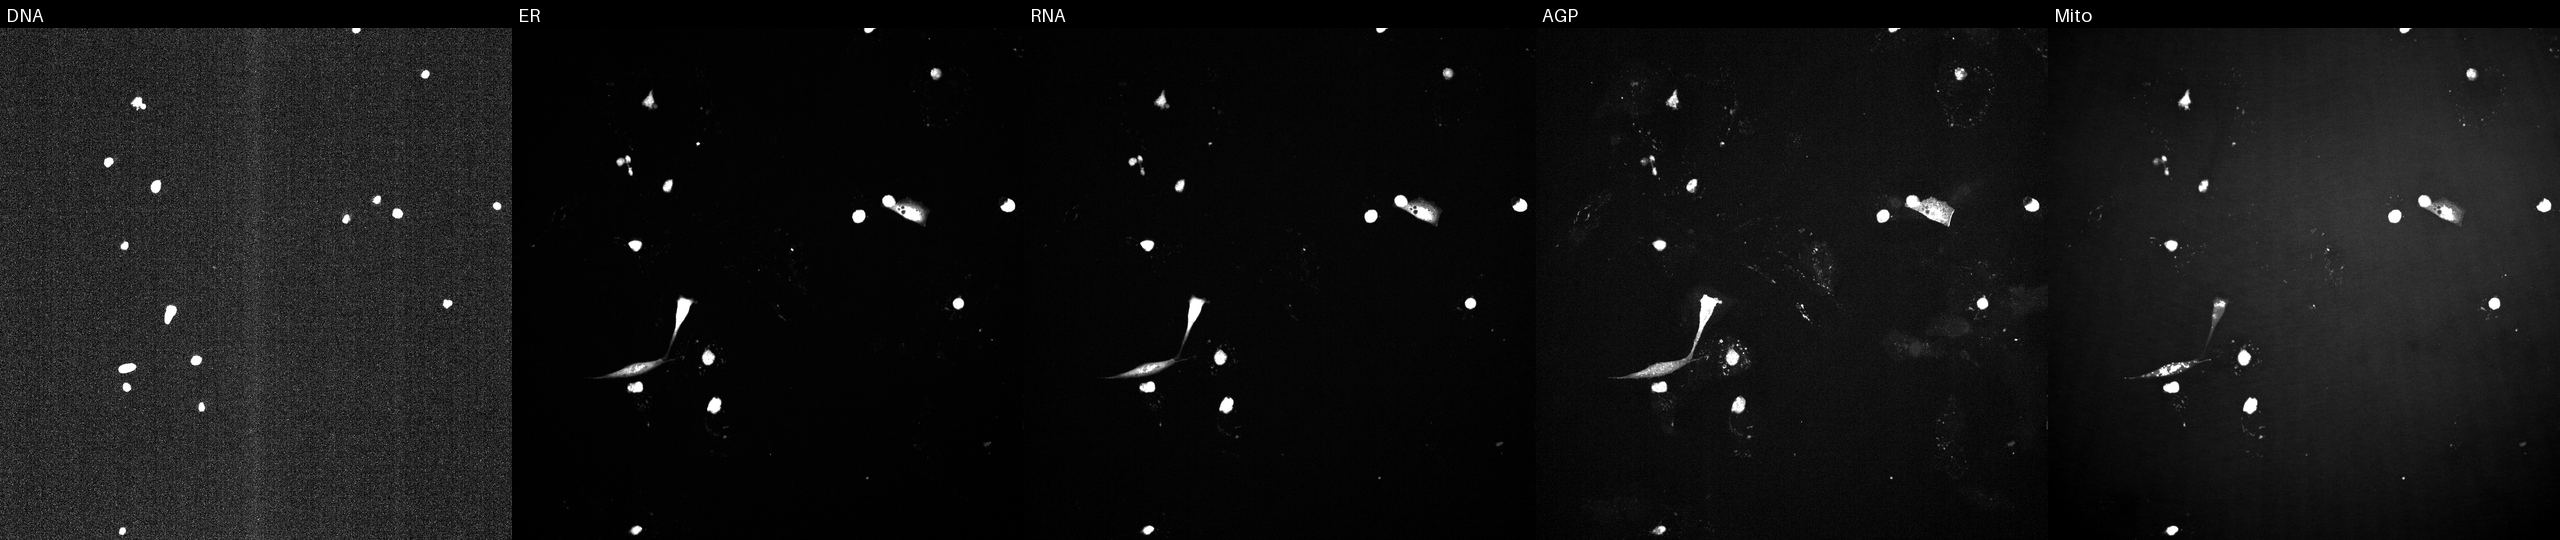
This image strip shows the five Cell Painting channels for a single field of U2OS cells exposed to a small-molecule compound (InChIKey XUZQTIZWMHMWOC-UHFFFAOYSA-N) (JUMP id JCP2022_106219). The five panels, left to right, show DNA (nuclei); ER (endoplasmic reticulum); RNA (nucleoli and cytoplasmic RNA); AGP (actin cytoskeleton, Golgi, and plasma membrane); Mito (mitochondria).